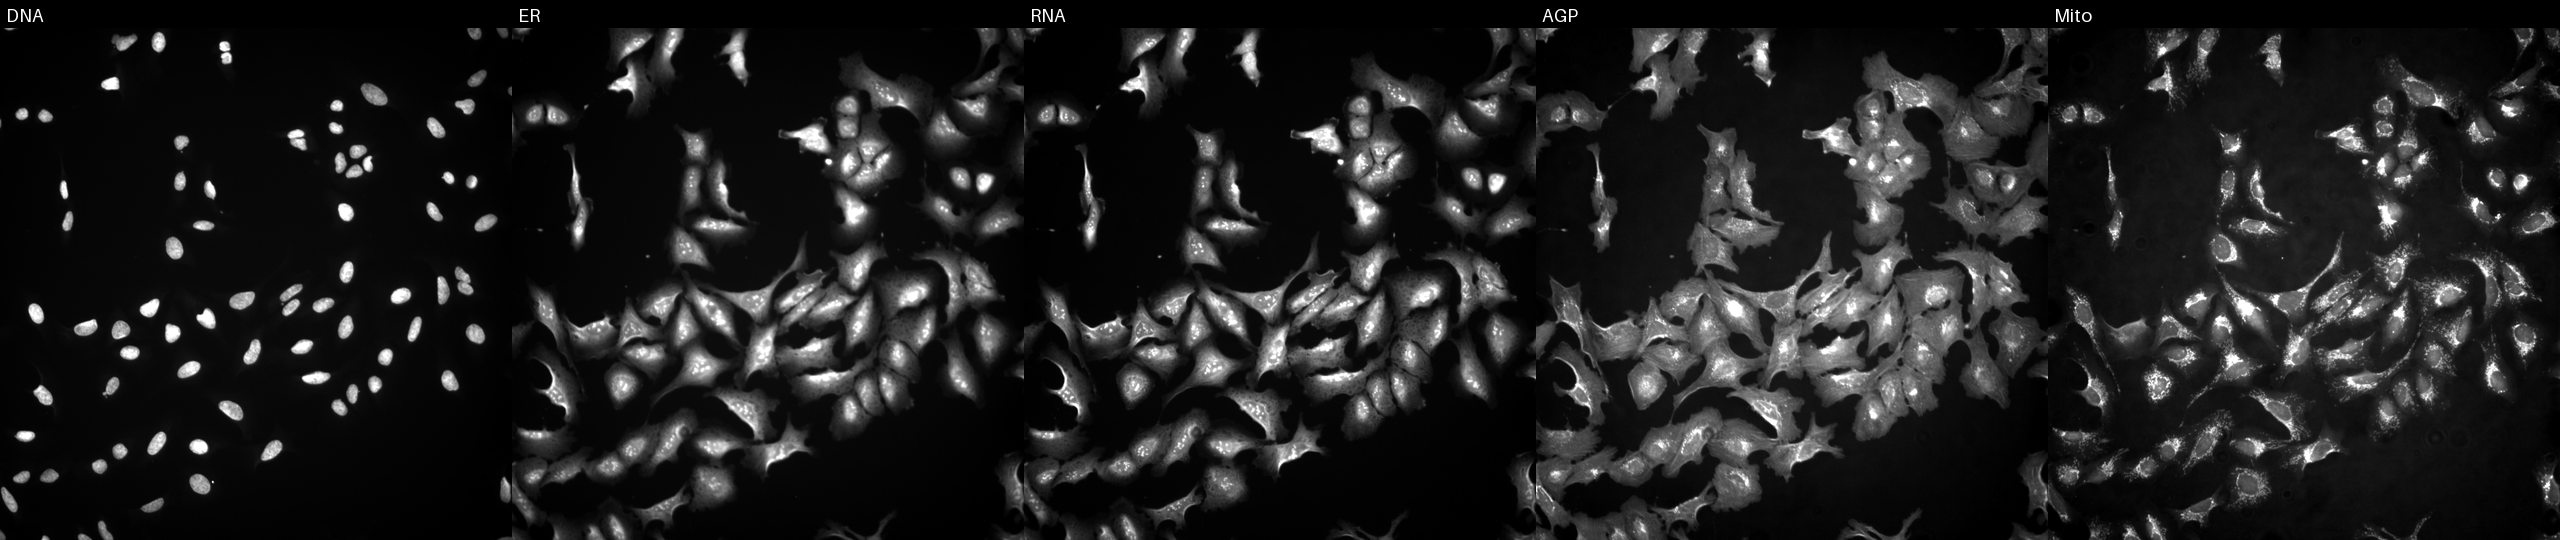
U2OS cells, Cell Painting assay, with GABPB2 overexpressed (ORF). Panels show, left to right, DNA, ER, RNA, AGP, and Mito. Each panel is percentile-stretched 16-bit fluorescence.